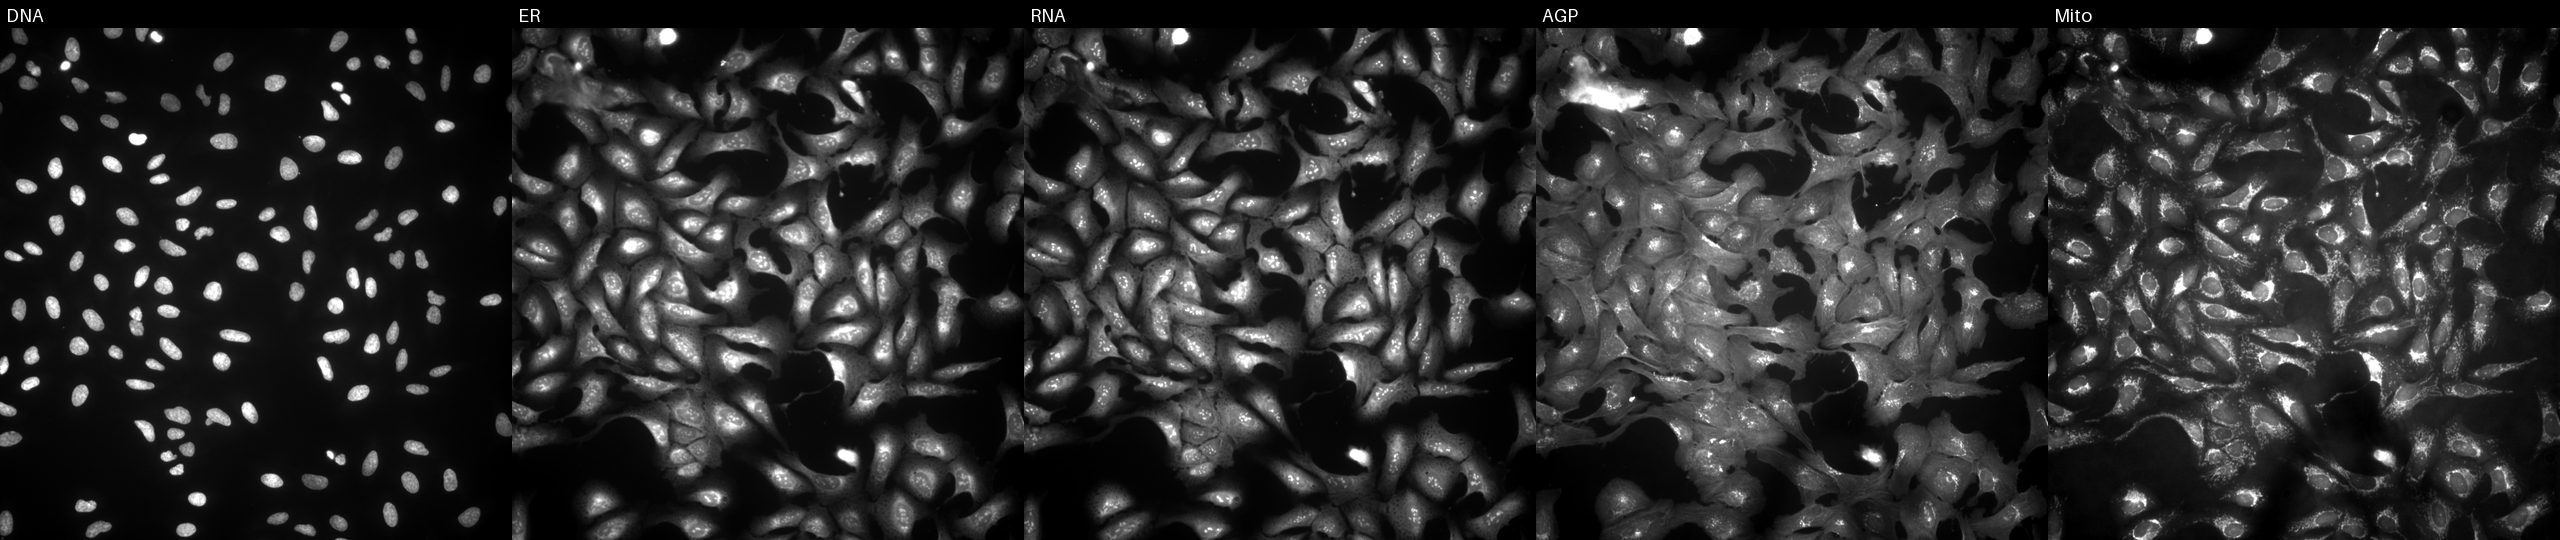
JUMP Cell Painting — ORF plate. U2OS cells transduced with an ORF construct for CIAO3 (JUMP id JCP2022_903706). The five panels, left to right, show Hoechst 33342, concanavalin A, SYTO 14, phalloidin and WGA, MitoTracker. Source 4, plate BR00123506, well J09.